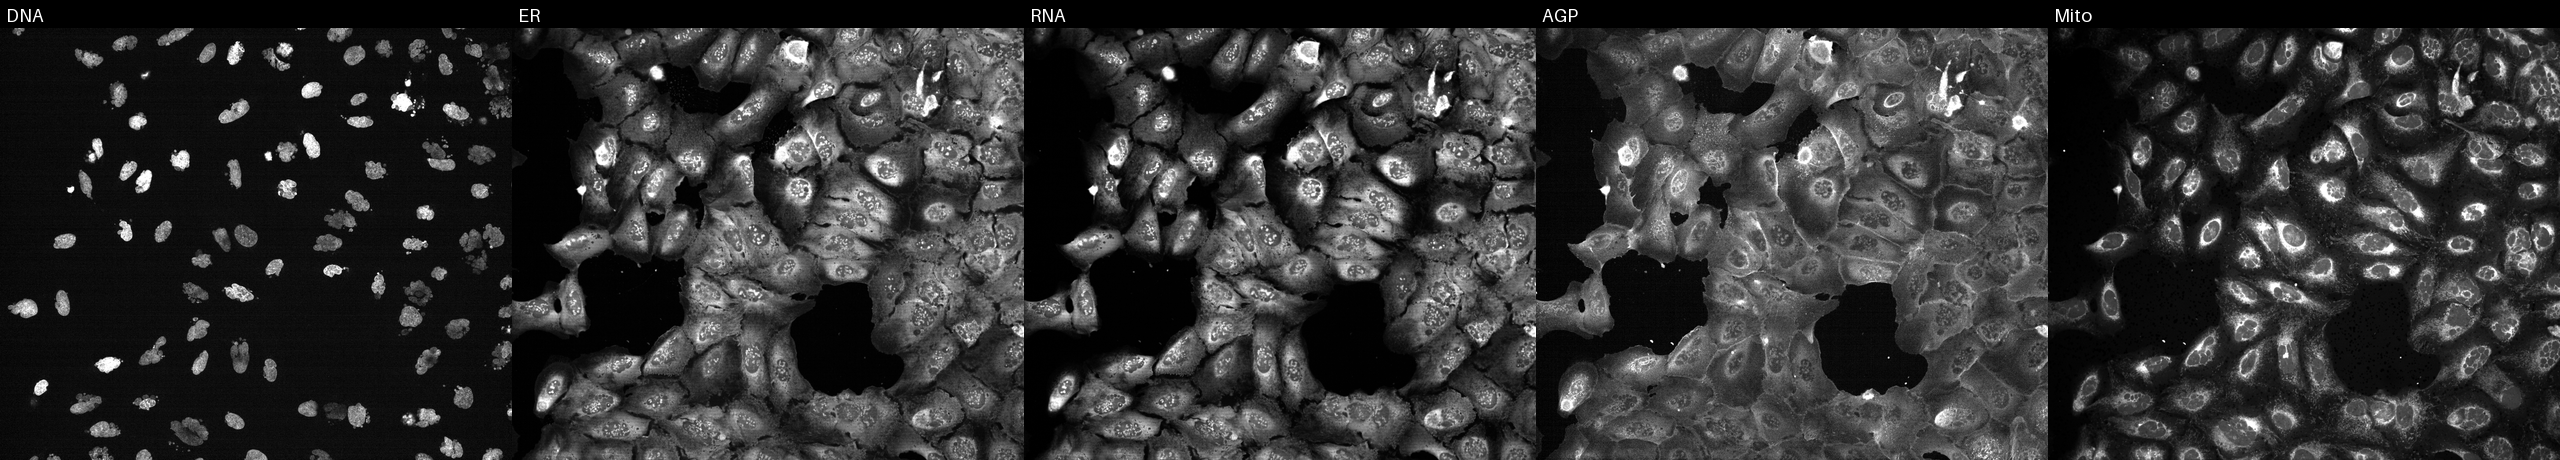
Channels (left→right): DNA (nuclei); ER (endoplasmic reticulum); RNA (nucleoli and cytoplasmic RNA); AGP (actin cytoskeleton, Golgi, and plasma membrane); Mito (mitochondria). U2OS osteosarcoma cells treated with AMG900 (positive-control compound). Cell Painting assay, JUMP-CP dataset. Source 13, plate CP-CC9-R2-02, well F24.